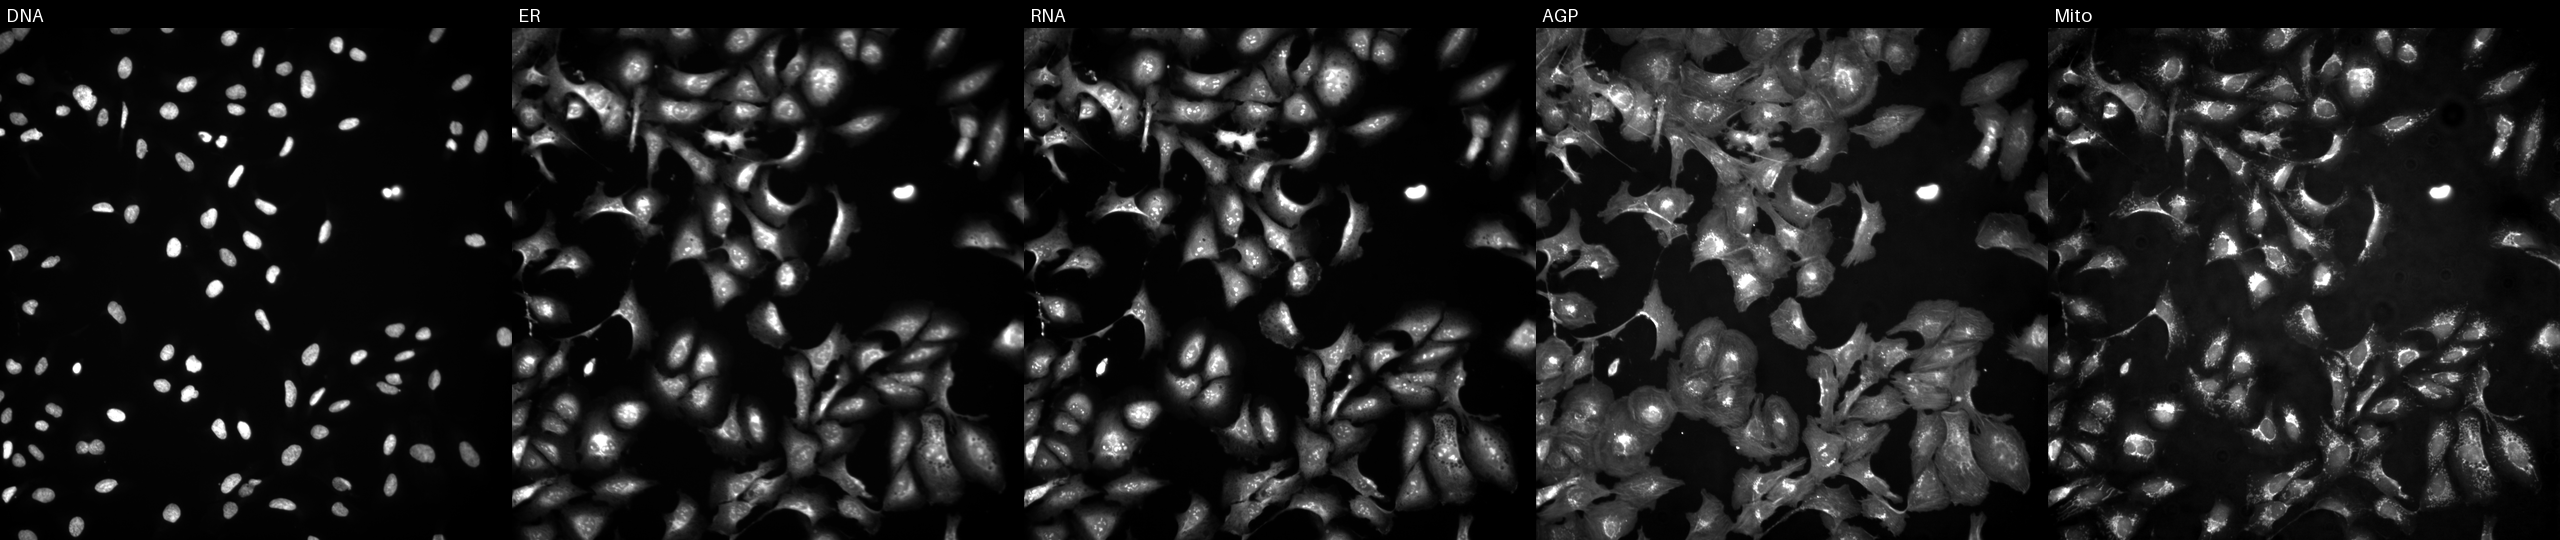
This image strip shows the five Cell Painting channels for a single field of U2OS cells with FGR overexpressed (ORF) (JUMP id JCP2022_913671). Panels show, left to right, DNA, ER, RNA, AGP, and Mito. Source 4, plate BR00123945, well D19.